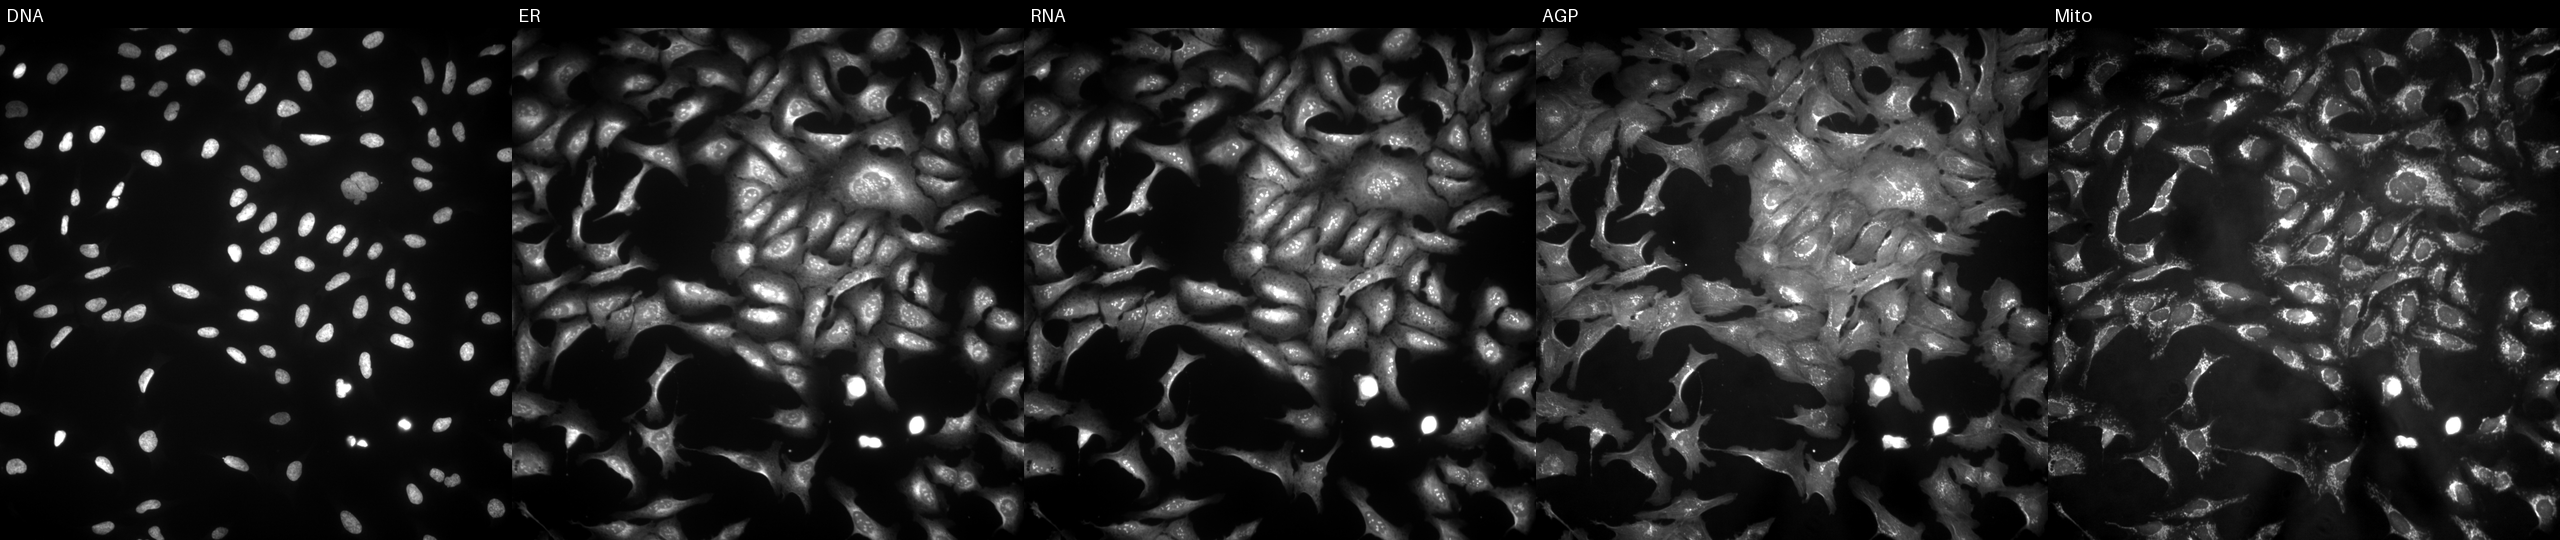
Five-channel Cell Painting image of U2OS cells transduced with an ORF construct for FAXC. Channels (left→right): DNA, ER, RNA, AGP, and Mito.